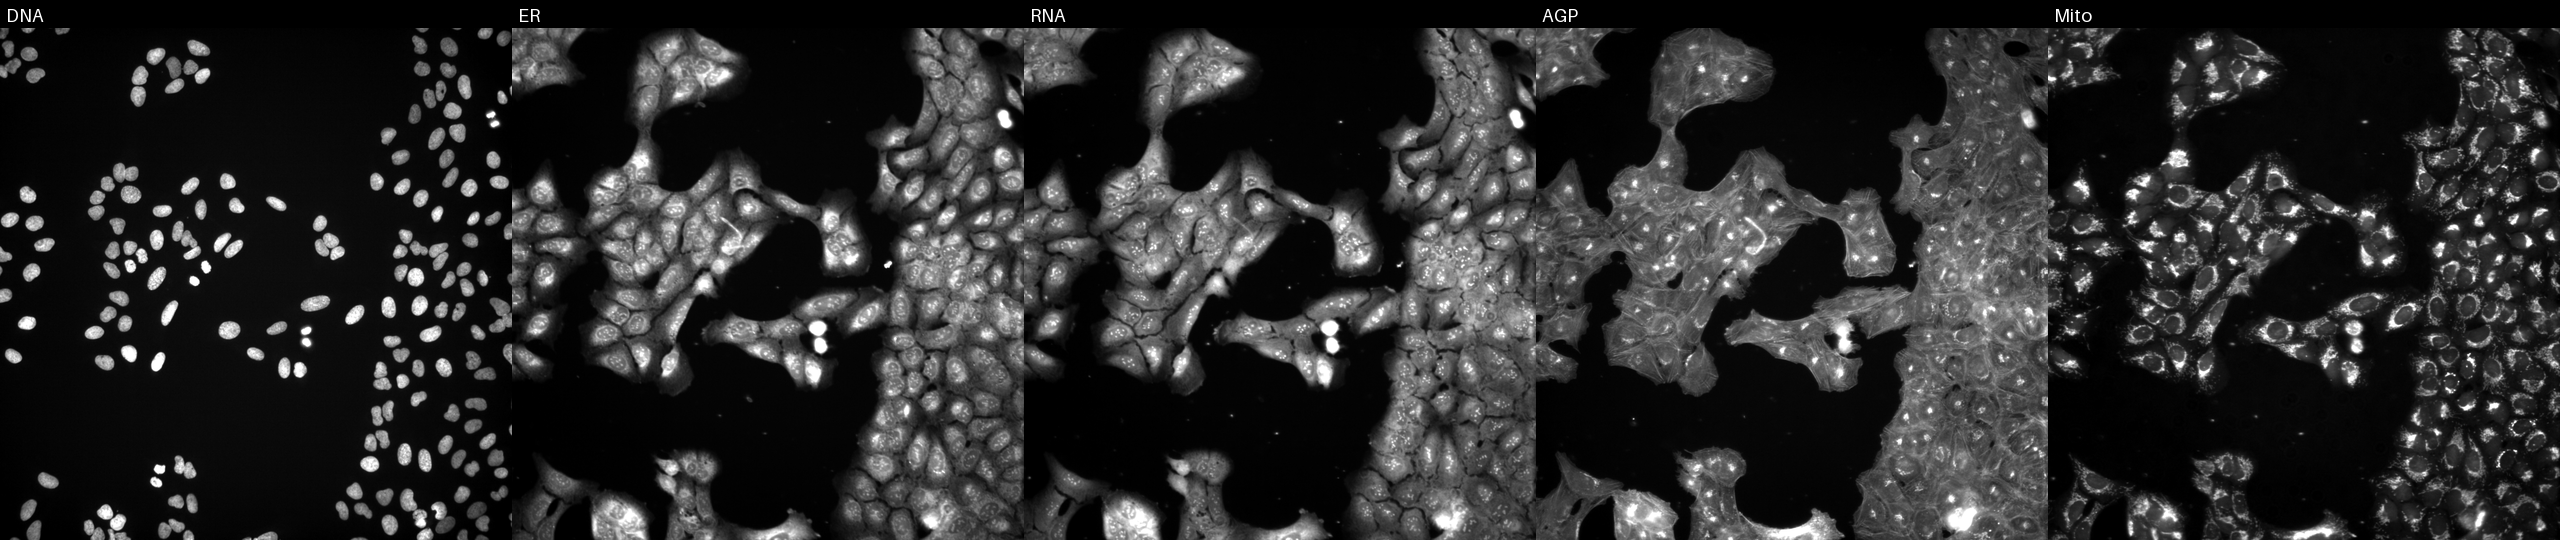
From left to right: Hoechst 33342, concanavalin A, SYTO 14, phalloidin and WGA, MitoTracker. U2OS osteosarcoma cells exposed to a small-molecule compound (InChIKey VYVHHCLMHRYEJF-UHFFFAOYSA-N). Cell Painting assay, JUMP-CP dataset. Source 3, plate BR5867b3, well G14.